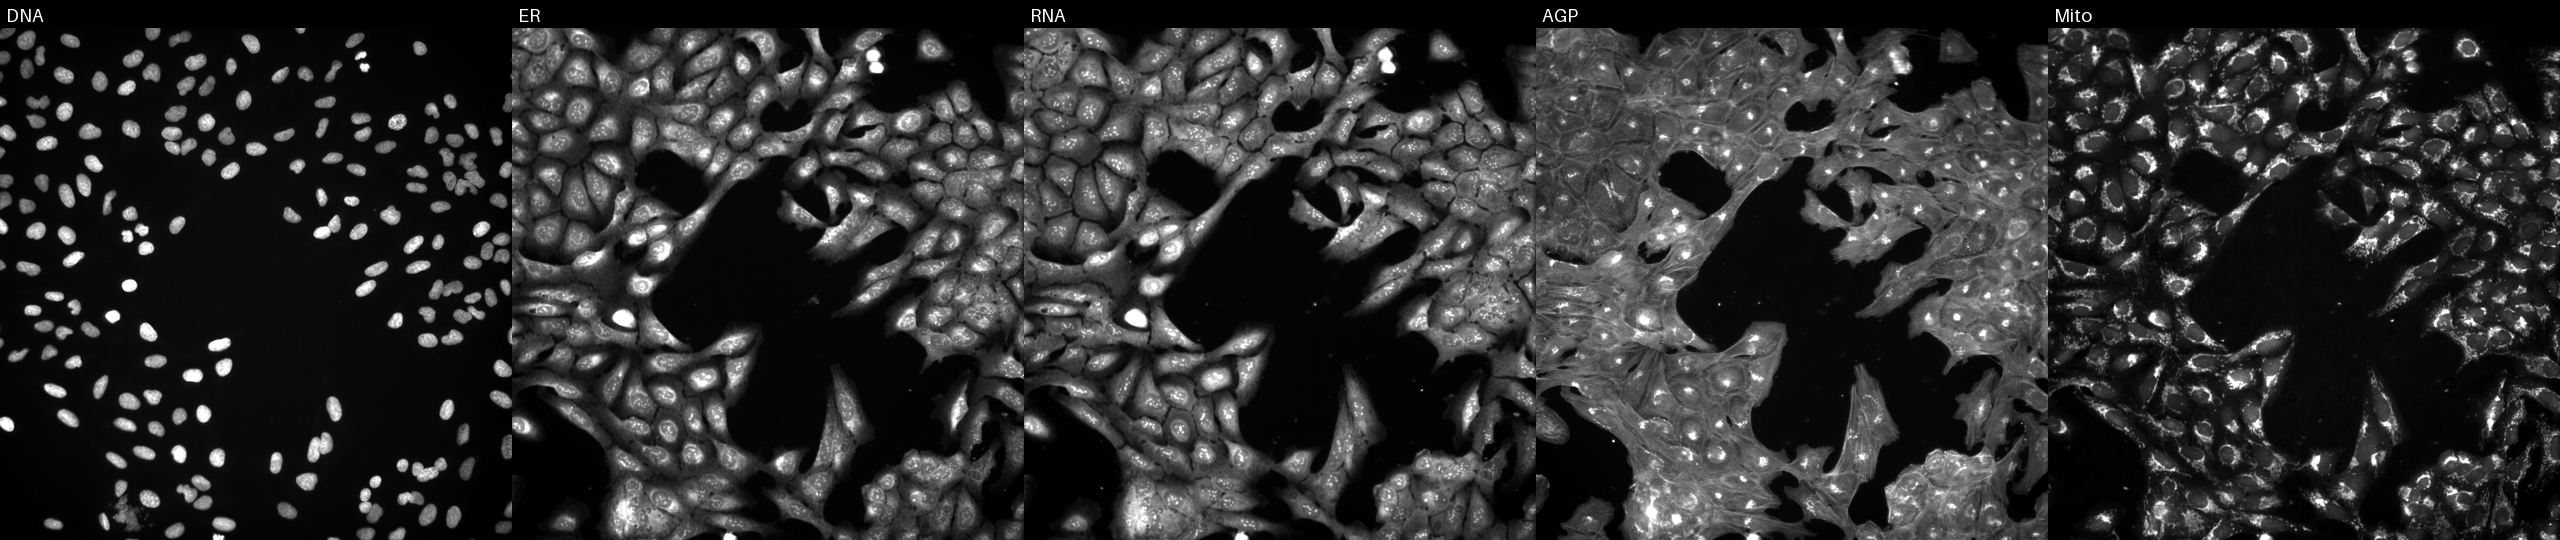
U2OS cells, Cell Painting assay, exposed to a small-molecule compound (InChIKey RQSWSXREMJDMHG-UHFFFAOYSA-N). From left to right: Hoechst 33342, concanavalin A, SYTO 14, phalloidin and WGA, MitoTracker. Each panel is percentile-stretched 16-bit fluorescence. Source 3, plate BR5867a3, well I20.